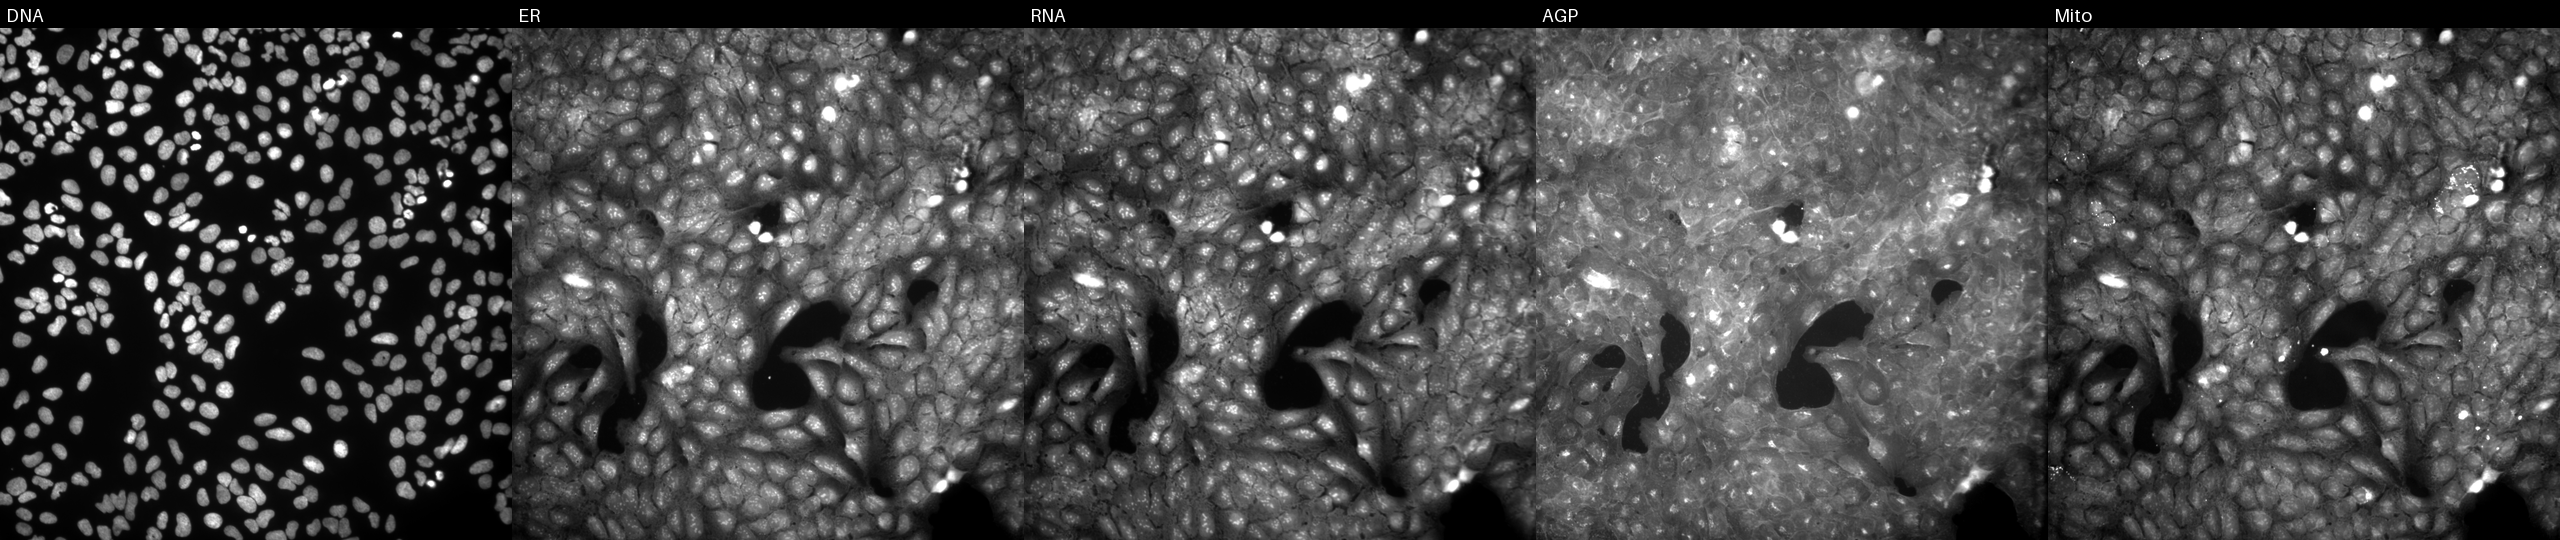
JUMP Cell Painting — COMPOUND plate. U2OS cells exposed to a small-molecule compound (JUMP id JCP2022_075994). From left to right: DNA (nuclei); ER (endoplasmic reticulum); RNA (nucleoli and cytoplasmic RNA); AGP (actin cytoskeleton, Golgi, and plasma membrane); Mito (mitochondria).